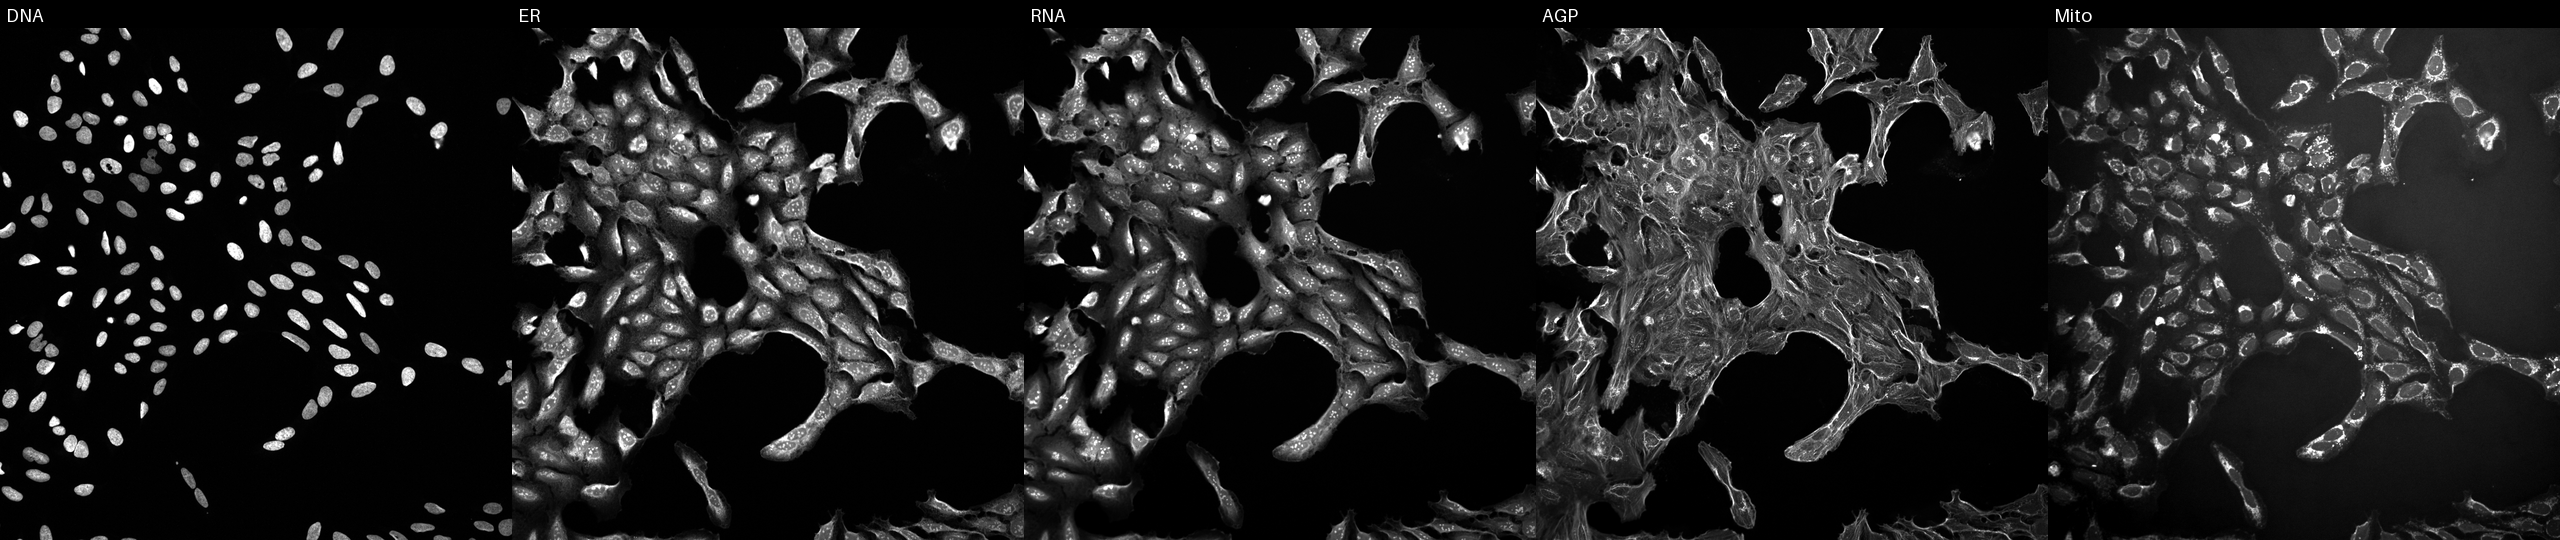
Five-channel Cell Painting image of U2OS cells treated with a small-molecule compound (InChIKey FNHKPVJBJVTLMP-UHFFFAOYSA-N) (JUMP id JCP2022_021751). Panels show, left to right, DNA, ER, RNA, AGP, and Mito. Source 10, plate Dest210726-160150, well M01.